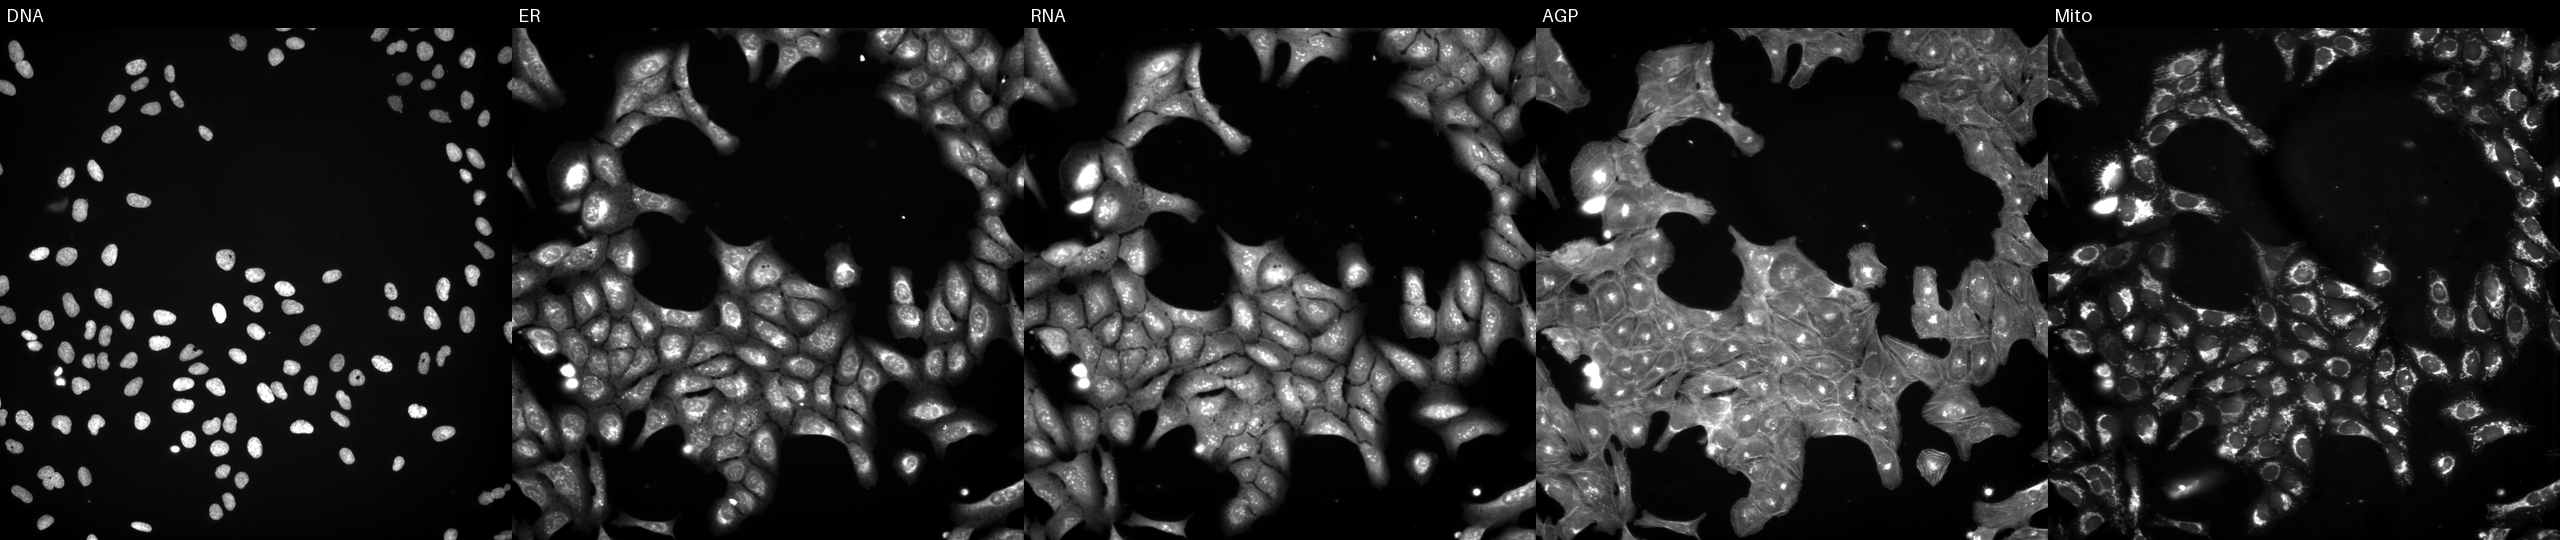
JUMP Cell Painting — TARGET2 plate. U2OS cells exposed to a small-molecule compound (InChIKey JHSXDAWGLCZYSM-UHFFFAOYSA-N). Panels show, left to right, Hoechst 33342, concanavalin A, SYTO 14, phalloidin and WGA, MitoTracker. Source 3, plate JCPQC053, well H10.